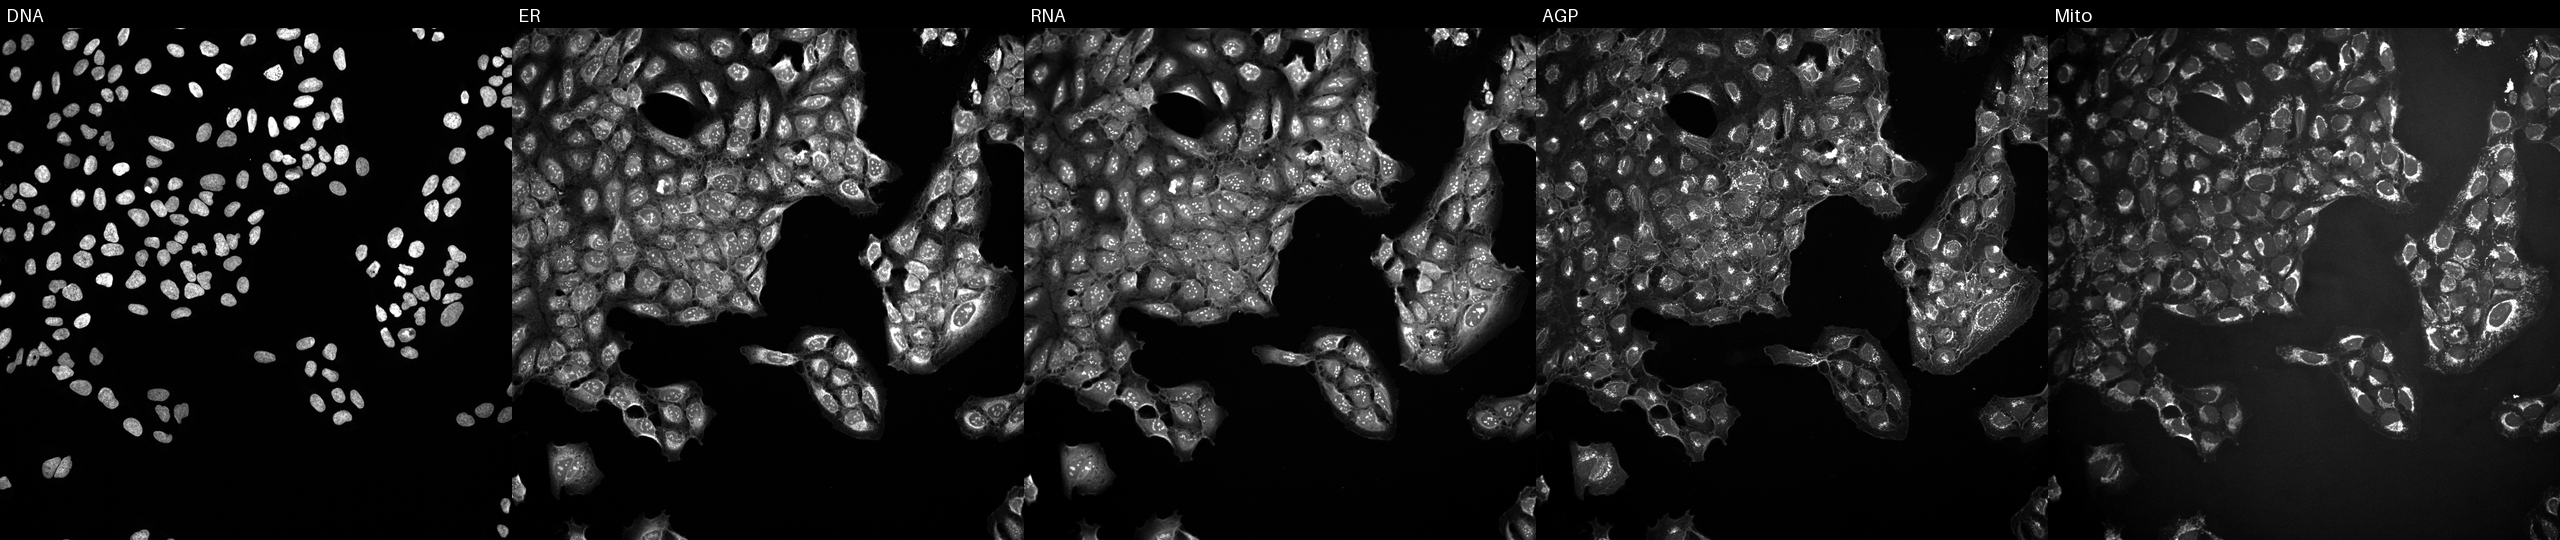
High-content fluorescence microscopy (Cell Painting). Cell line: U2OS. Perturbation: exposed to DMSO alone as a negative control (JUMP id JCP2022_033924). Panels show, left to right, DNA (nuclei); ER (endoplasmic reticulum); RNA (nucleoli and cytoplasmic RNA); AGP (actin cytoskeleton, Golgi, and plasma membrane); Mito (mitochondria). Source 10, plate Dest210803-153958, well P11.